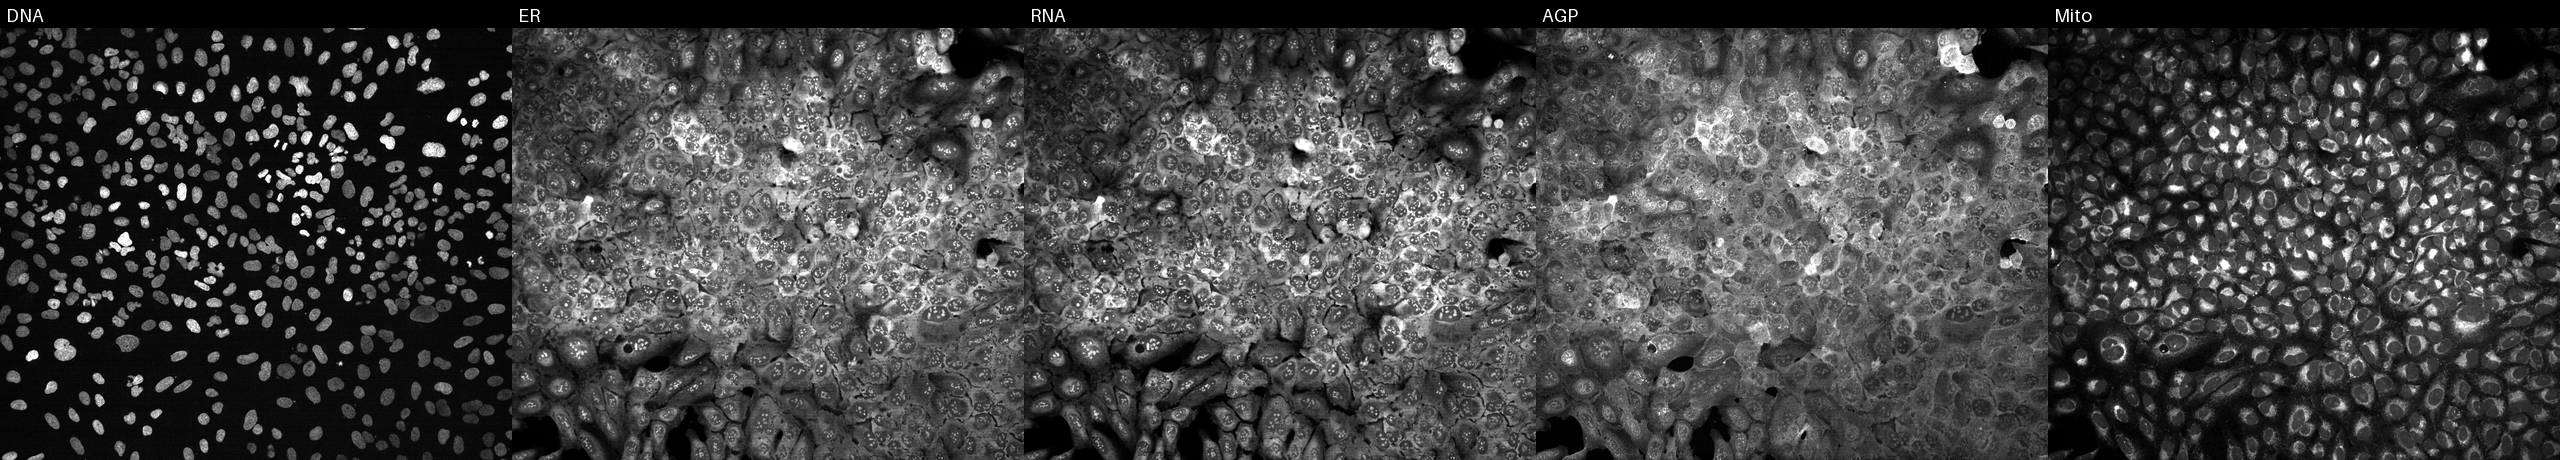
Five-channel Cell Painting image of U2OS cells following CRISPR knockout of APOB. Channels (left→right): DNA, ER, RNA, AGP, and Mito.